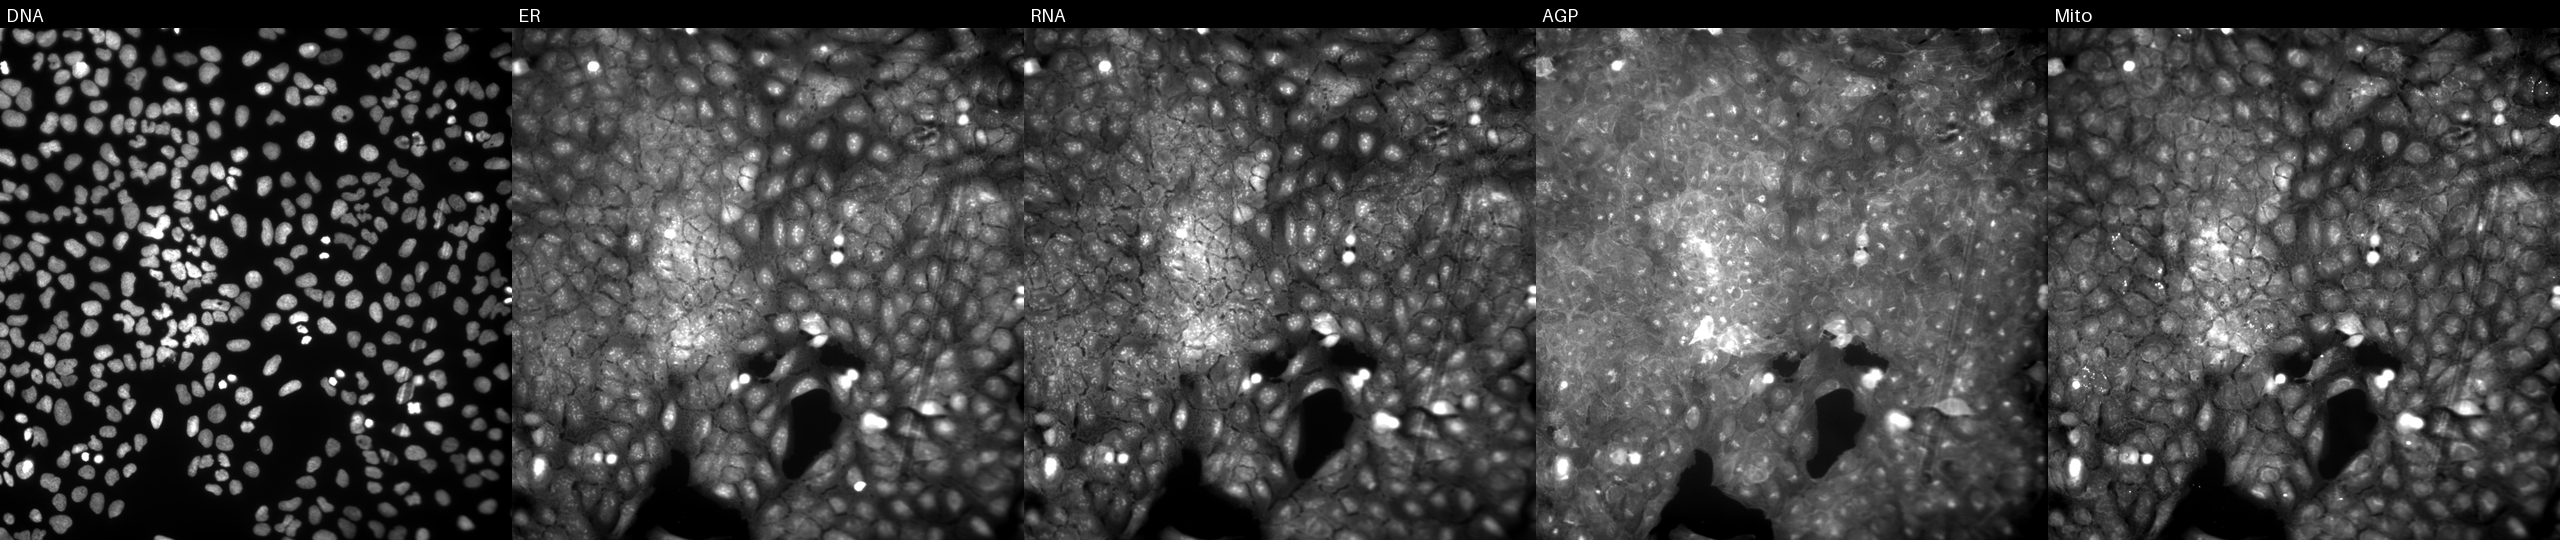
High-content fluorescence microscopy (Cell Painting). Cell line: U2OS. Perturbation: treated with a small-molecule compound (InChIKey OQCOFFPUQSKDCI-UHFFFAOYSA-N) (JUMP id JCP2022_065425). Channels (left→right): Hoechst 33342, concanavalin A, SYTO 14, phalloidin and WGA, MitoTracker.